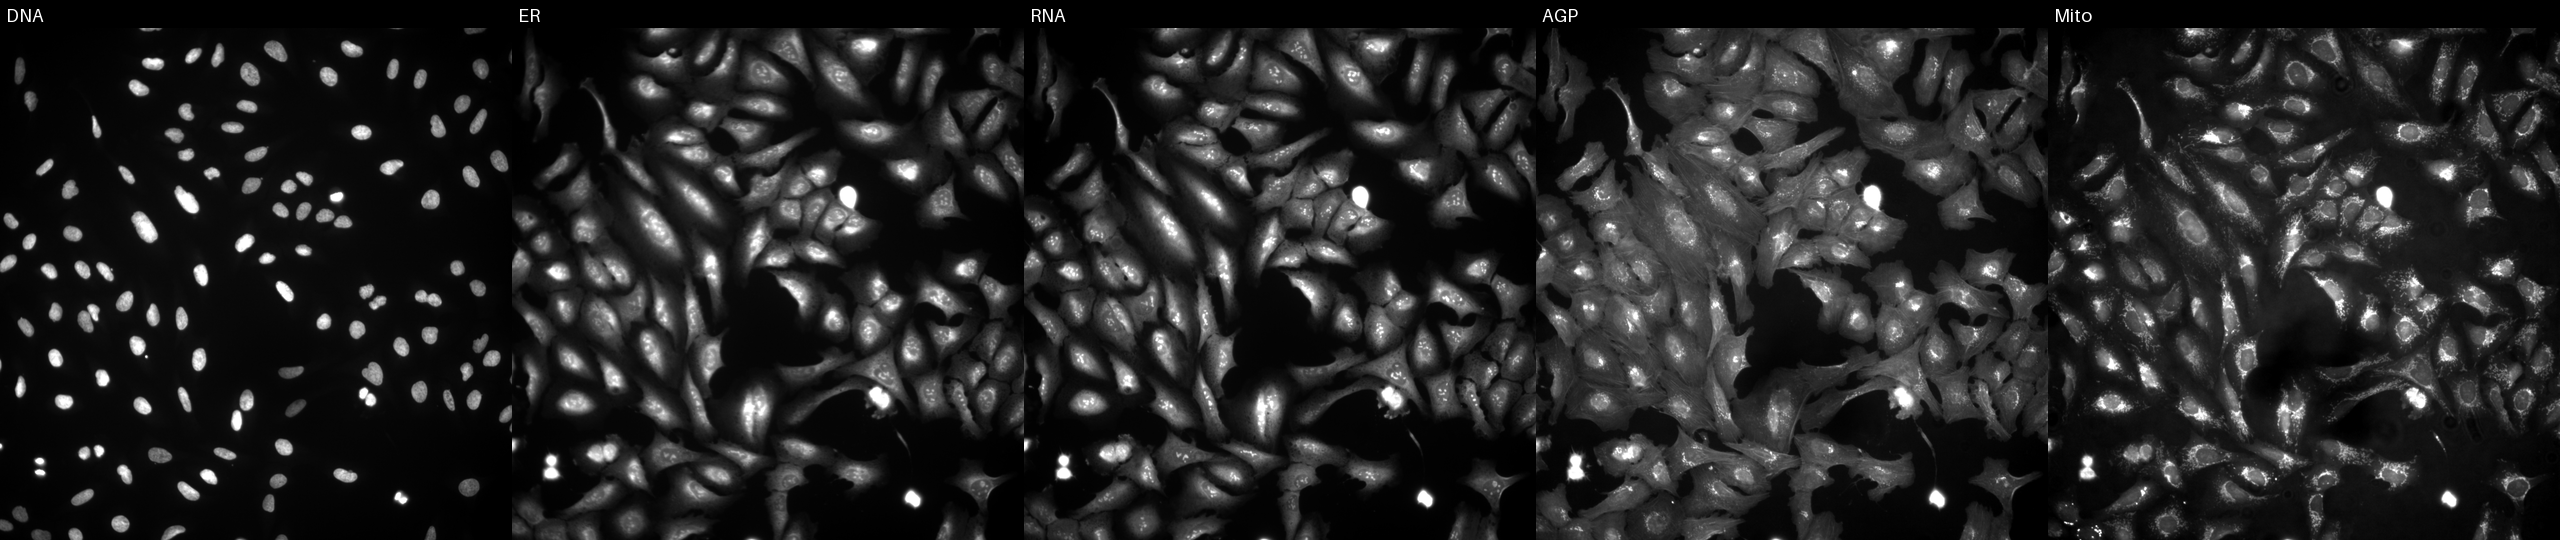
U2OS cells, Cell Painting assay, transduced with a failed ORF construct (JUMP BAD CONSTRUCT marker) (JUMP id JCP2022_900001). Panels show, left to right, Hoechst 33342, concanavalin A, SYTO 14, phalloidin and WGA, MitoTracker. Each panel is percentile-stretched 16-bit fluorescence.